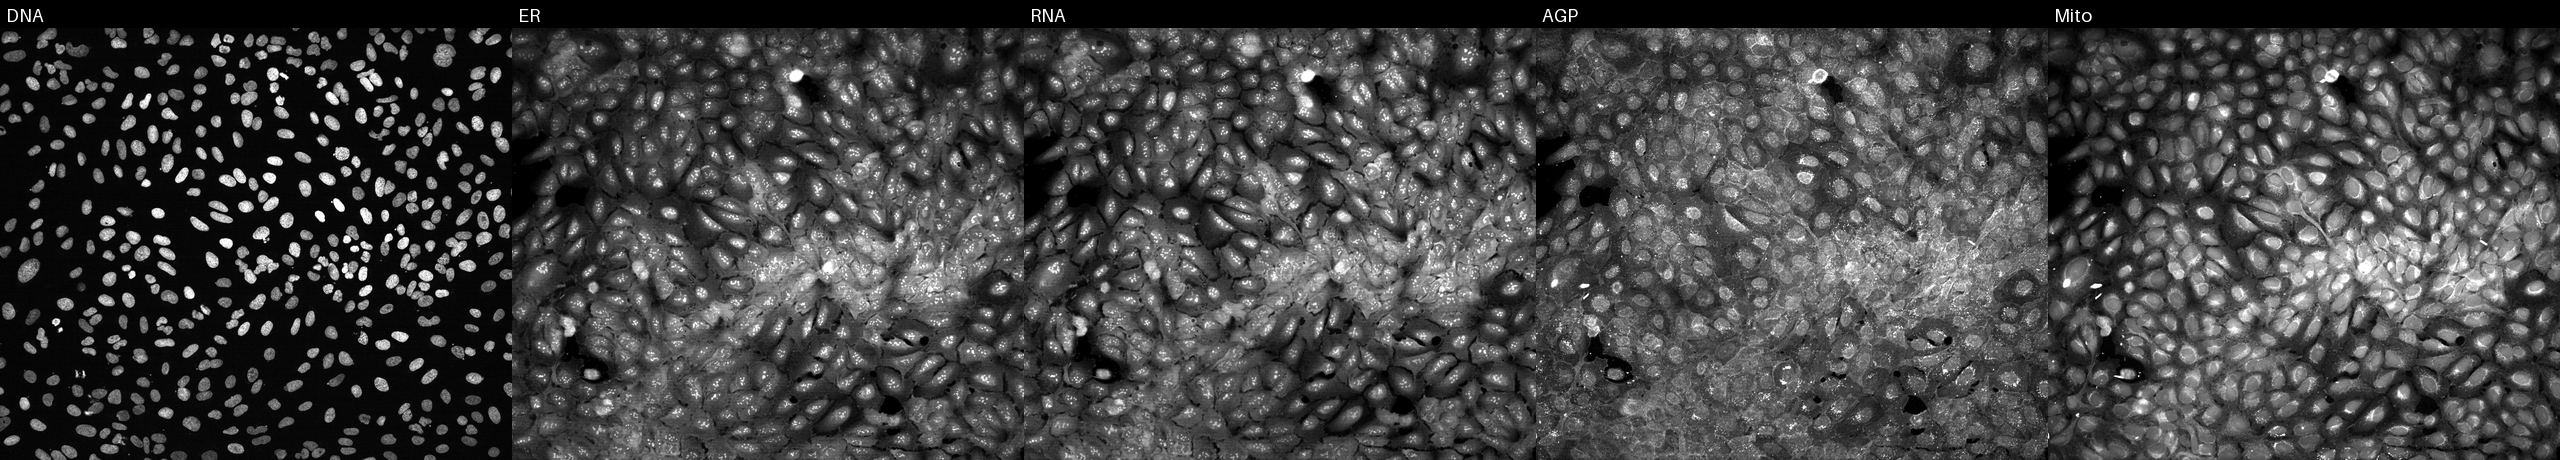
From left to right: Hoechst 33342, concanavalin A, SYTO 14, phalloidin and WGA, MitoTracker. U2OS osteosarcoma cells with ABCA13 knocked out by CRISPR (JUMP id JCP2022_800023). Cell Painting assay, JUMP-CP dataset. Source 13, plate CP-CC9-R1-01, well K09.